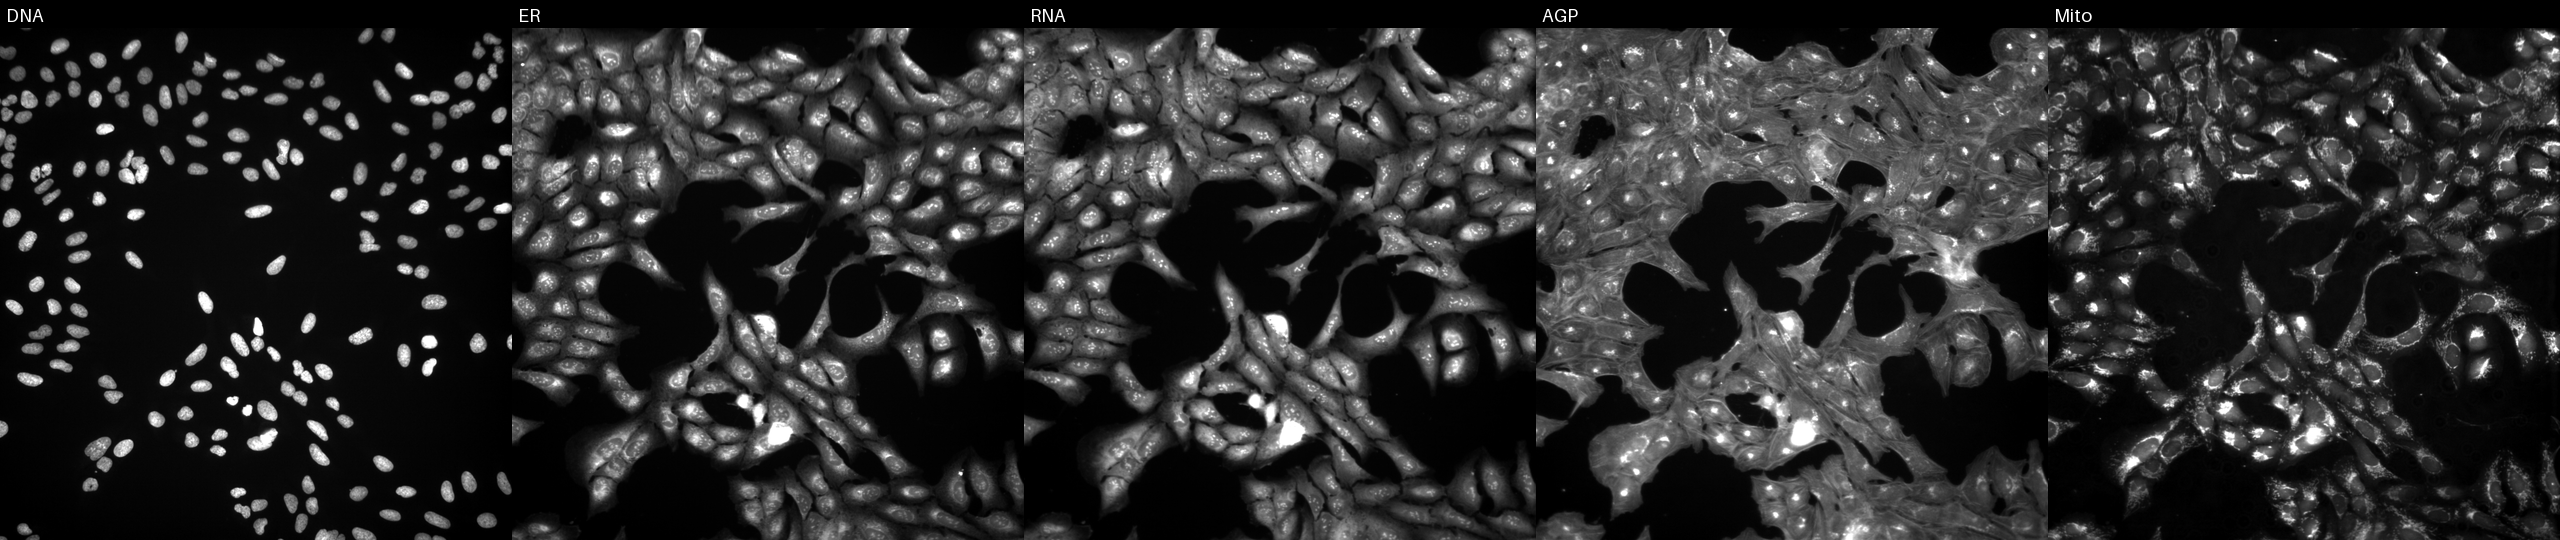
From left to right: DNA, ER, RNA, AGP, and Mito. U2OS osteosarcoma cells exposed to a small-molecule compound [SMILES: COC1C=COC2(C)Oc3c(C)c(O)c4c(O)c(cc(O)c4c3C2=O)NC(=O)C(C)=CC=CC(C)C(O)C(C)C(O)C(C)C(OC(C)=O)C1C]. Cell Painting assay, JUMP-CP dataset.